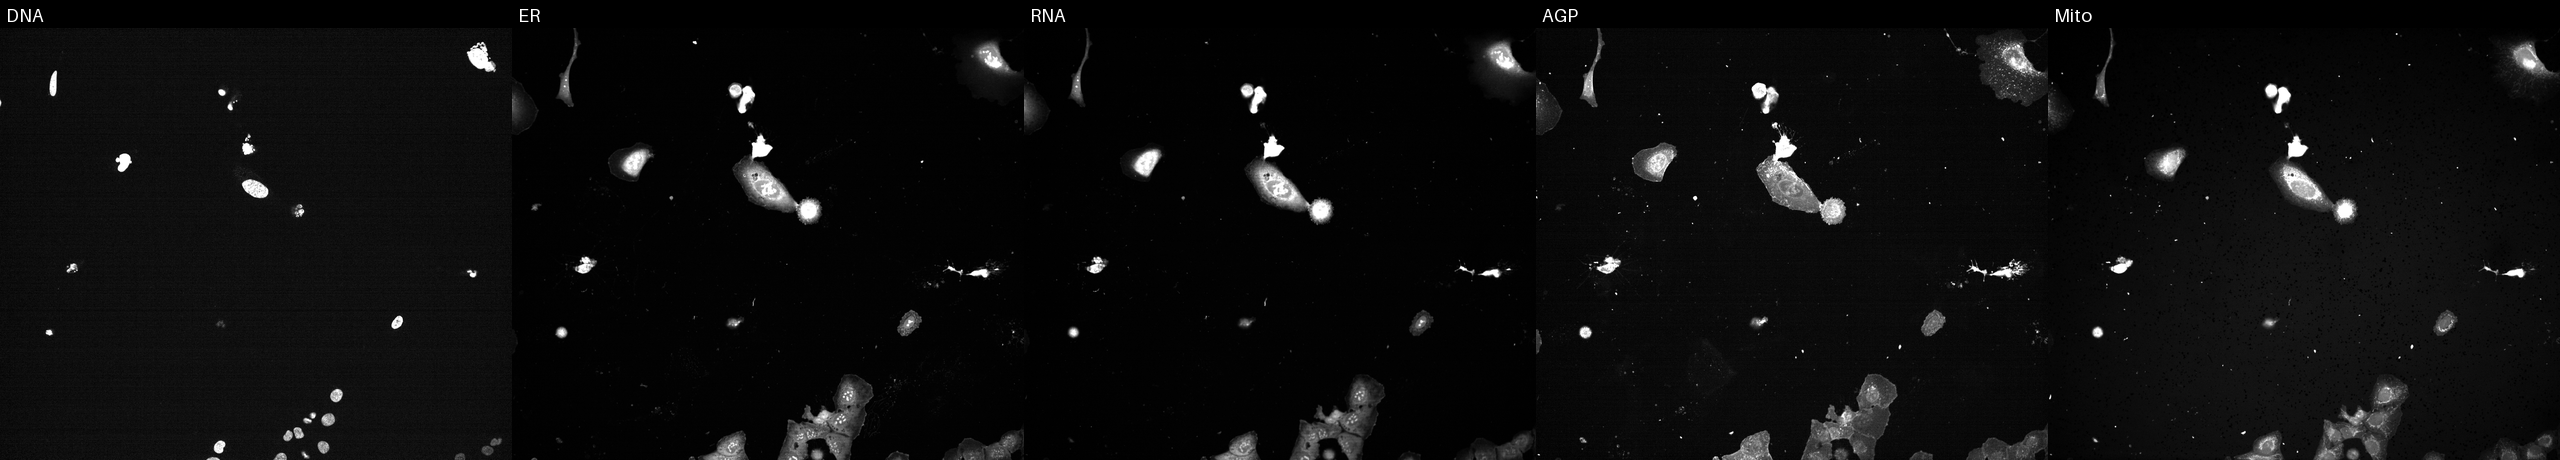
The five panels, left to right, show DNA, ER, RNA, AGP, and Mito. U2OS osteosarcoma cells with PLK1 knocked out by CRISPR (positive control). Cell Painting assay, JUMP-CP dataset. Source 13, plate CP-CC9-R1-01, well A23.